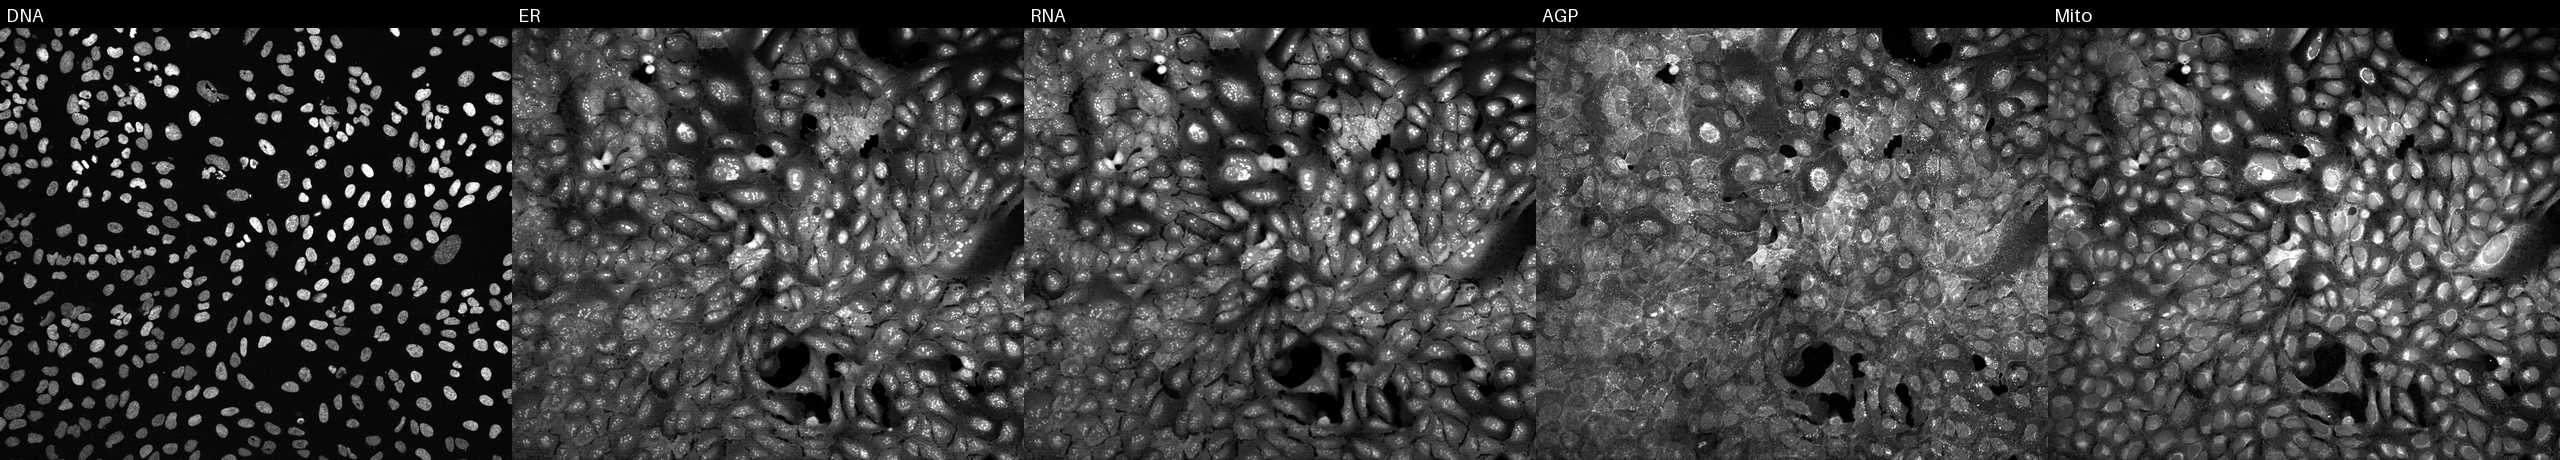
Five-channel Cell Painting image of U2OS cells CRISPR-edited to disrupt UGT3A2 (JUMP id JCP2022_807534). From left to right: DNA (nuclei); ER (endoplasmic reticulum); RNA (nucleoli and cytoplasmic RNA); AGP (actin cytoskeleton, Golgi, and plasma membrane); Mito (mitochondria).